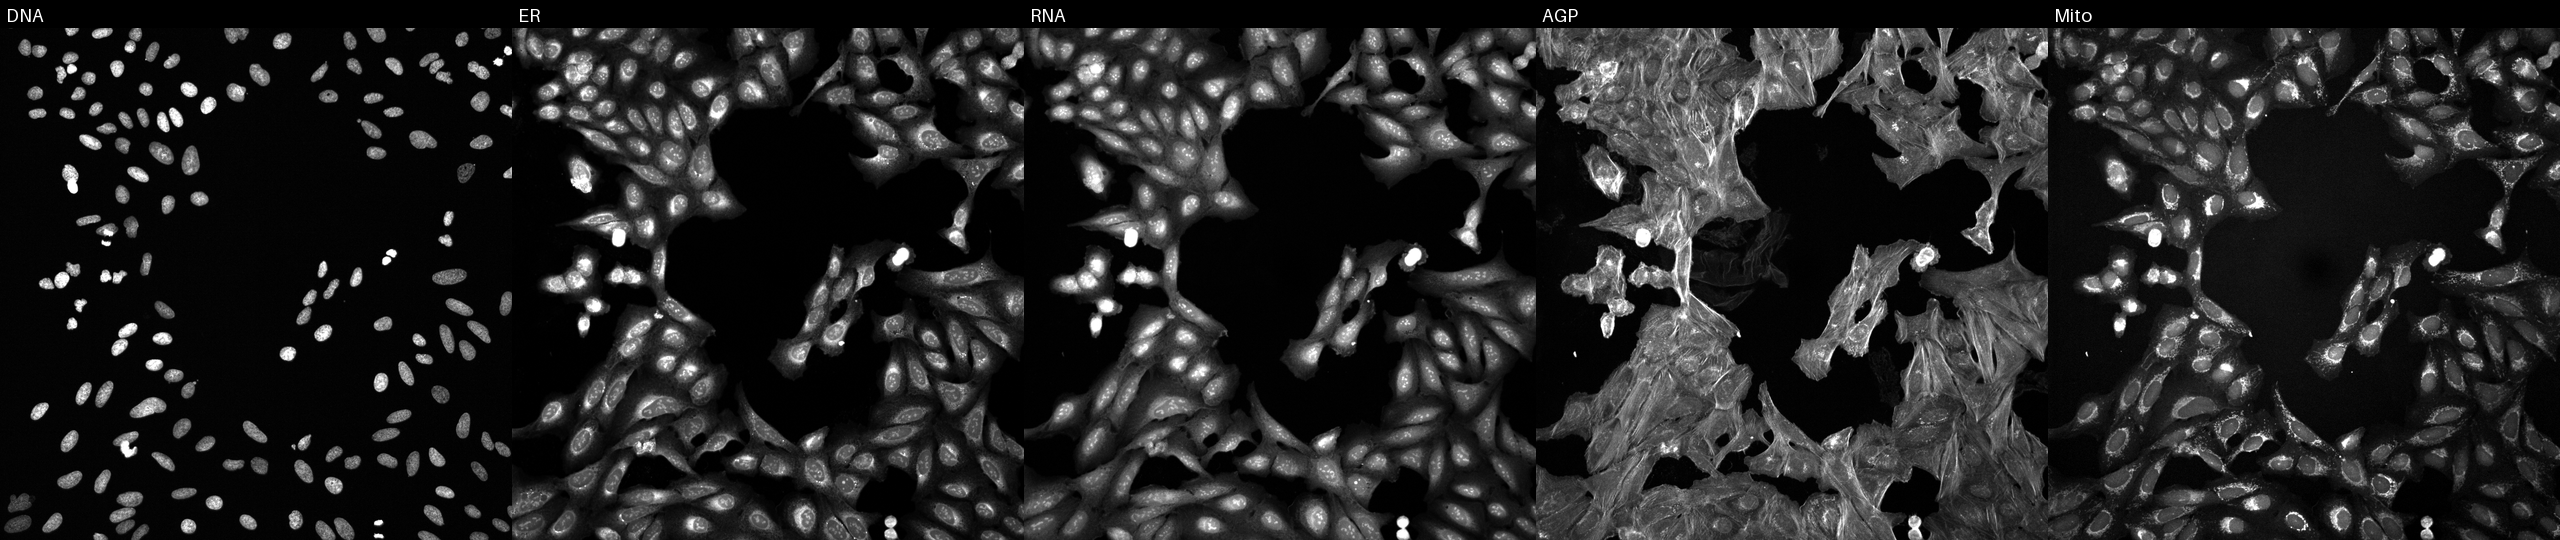
U2OS cells, Cell Painting assay, treated with a small-molecule compound (InChIKey HAQDEJPEAKWAAM-UHFFFAOYSA-N) (JUMP id JCP2022_028940). From left to right: DNA (nuclei); ER (endoplasmic reticulum); RNA (nucleoli and cytoplasmic RNA); AGP (actin cytoskeleton, Golgi, and plasma membrane); Mito (mitochondria). Each panel is percentile-stretched 16-bit fluorescence. Source 6, plate 110000293093, well E04.